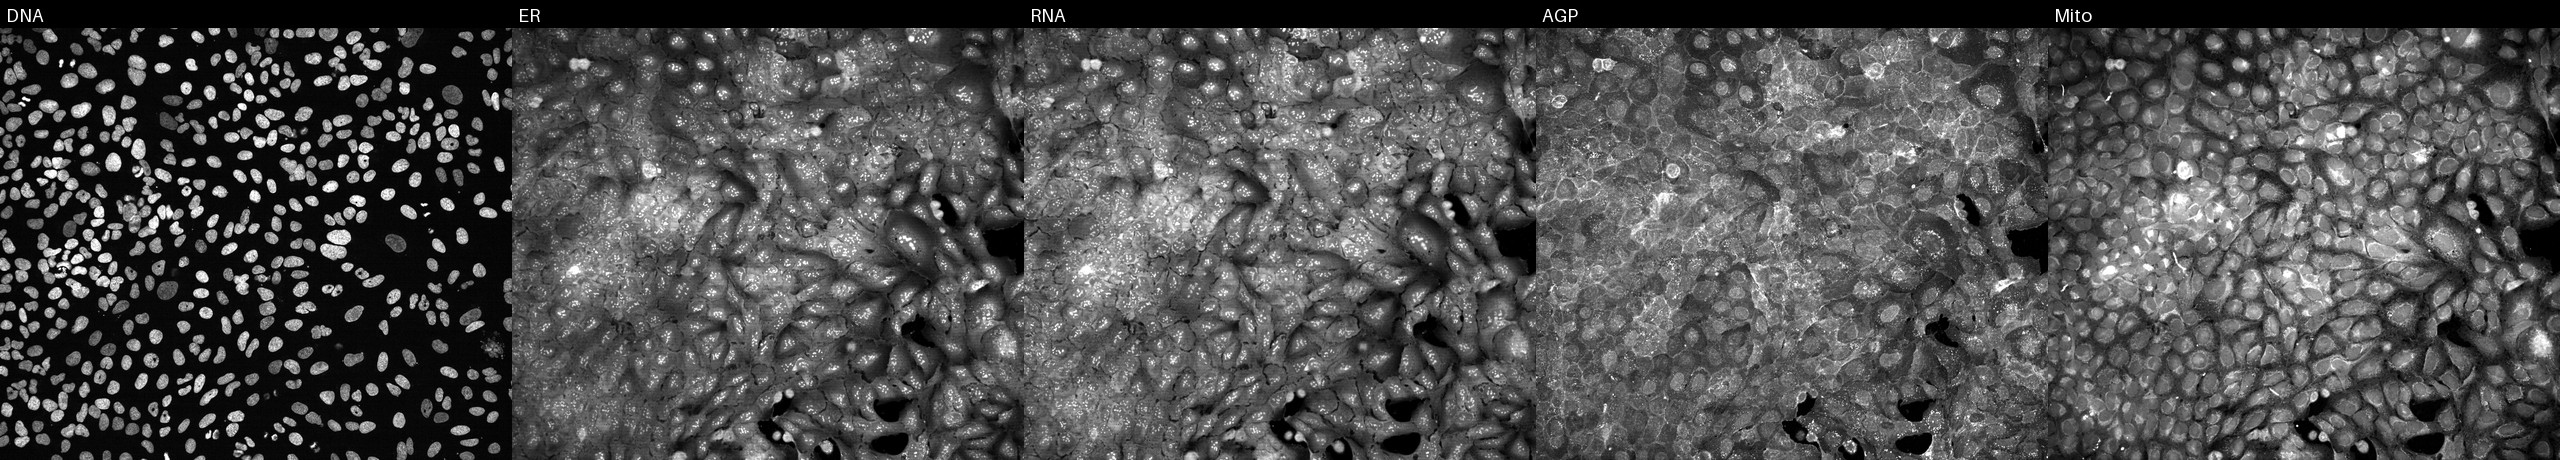
Five-channel Cell Painting image of U2OS cells following CRISPR knockout of SMC1A (JUMP id JCP2022_806640). The five panels, left to right, show DNA, ER, RNA, AGP, and Mito.